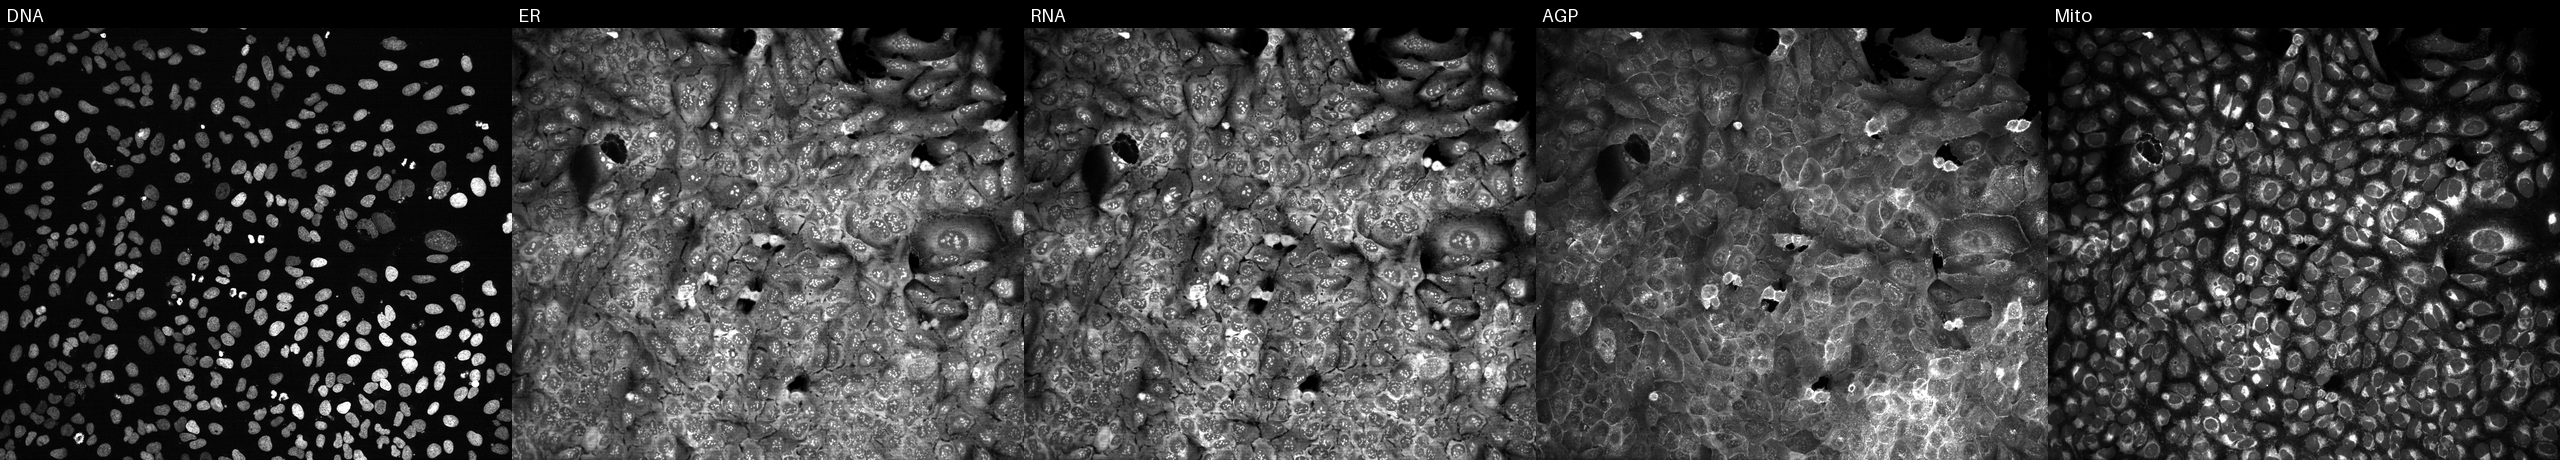
JUMP Cell Painting — CRISPR plate. U2OS cells with BLMH knocked out by CRISPR. The five panels, left to right, show DNA (nuclei); ER (endoplasmic reticulum); RNA (nucleoli and cytoplasmic RNA); AGP (actin cytoskeleton, Golgi, and plasma membrane); Mito (mitochondria). Source 13, plate CP-CC9-R6-19, well D21.